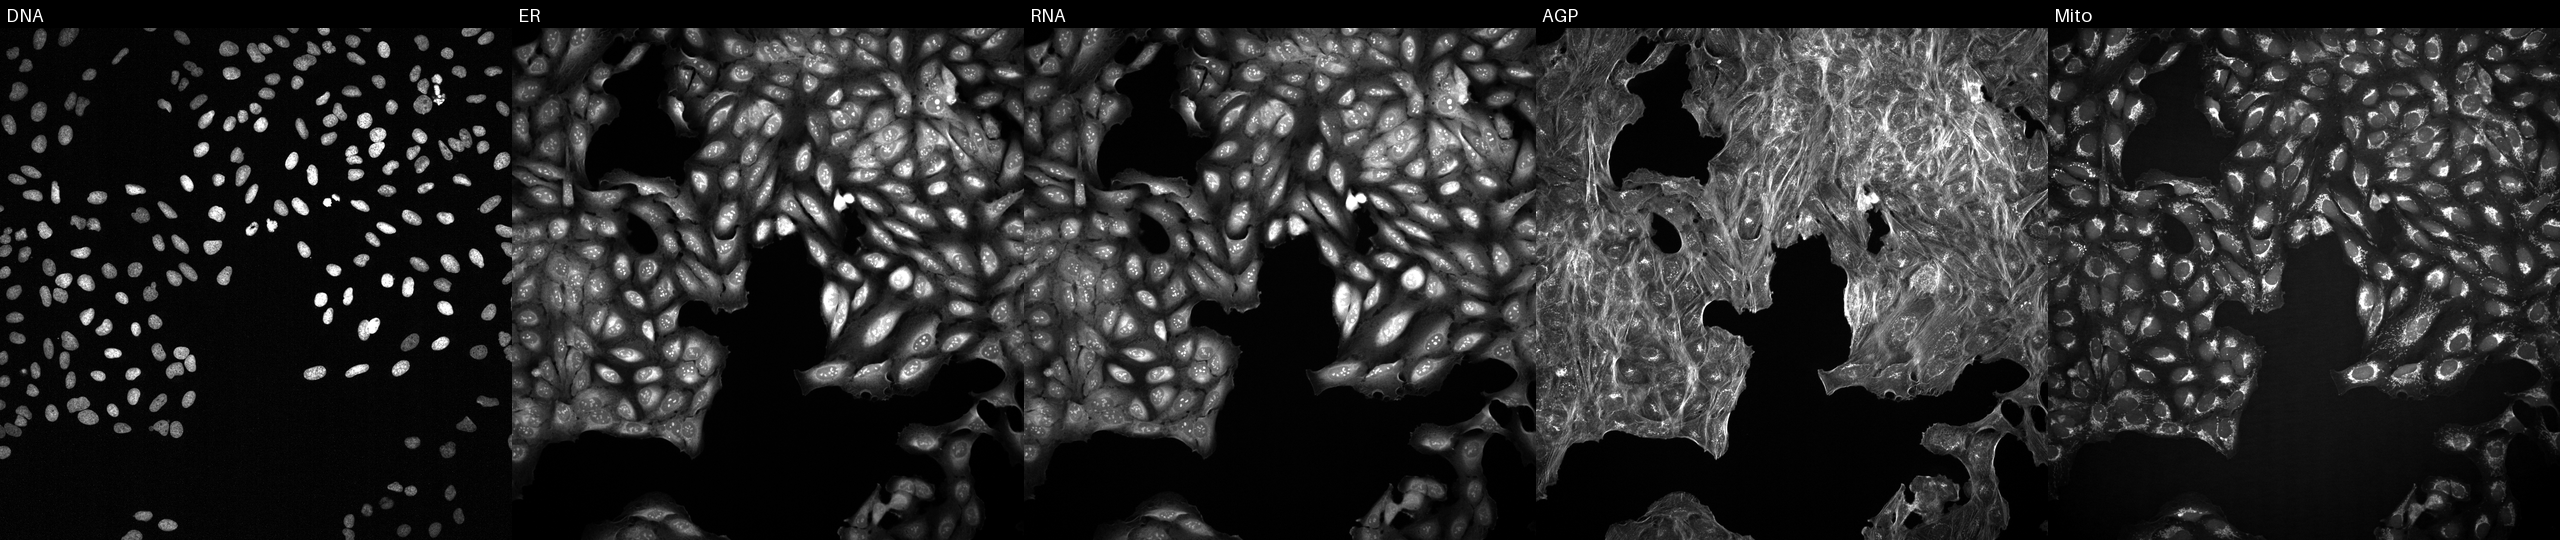
From left to right: DNA, ER, RNA, AGP, and Mito. U2OS osteosarcoma cells exposed to a small-molecule compound [SMILES: OC1CN2CCC(O)C2C(O)C1O] (JUMP id JCP2022_039116). Cell Painting assay, JUMP-CP dataset.